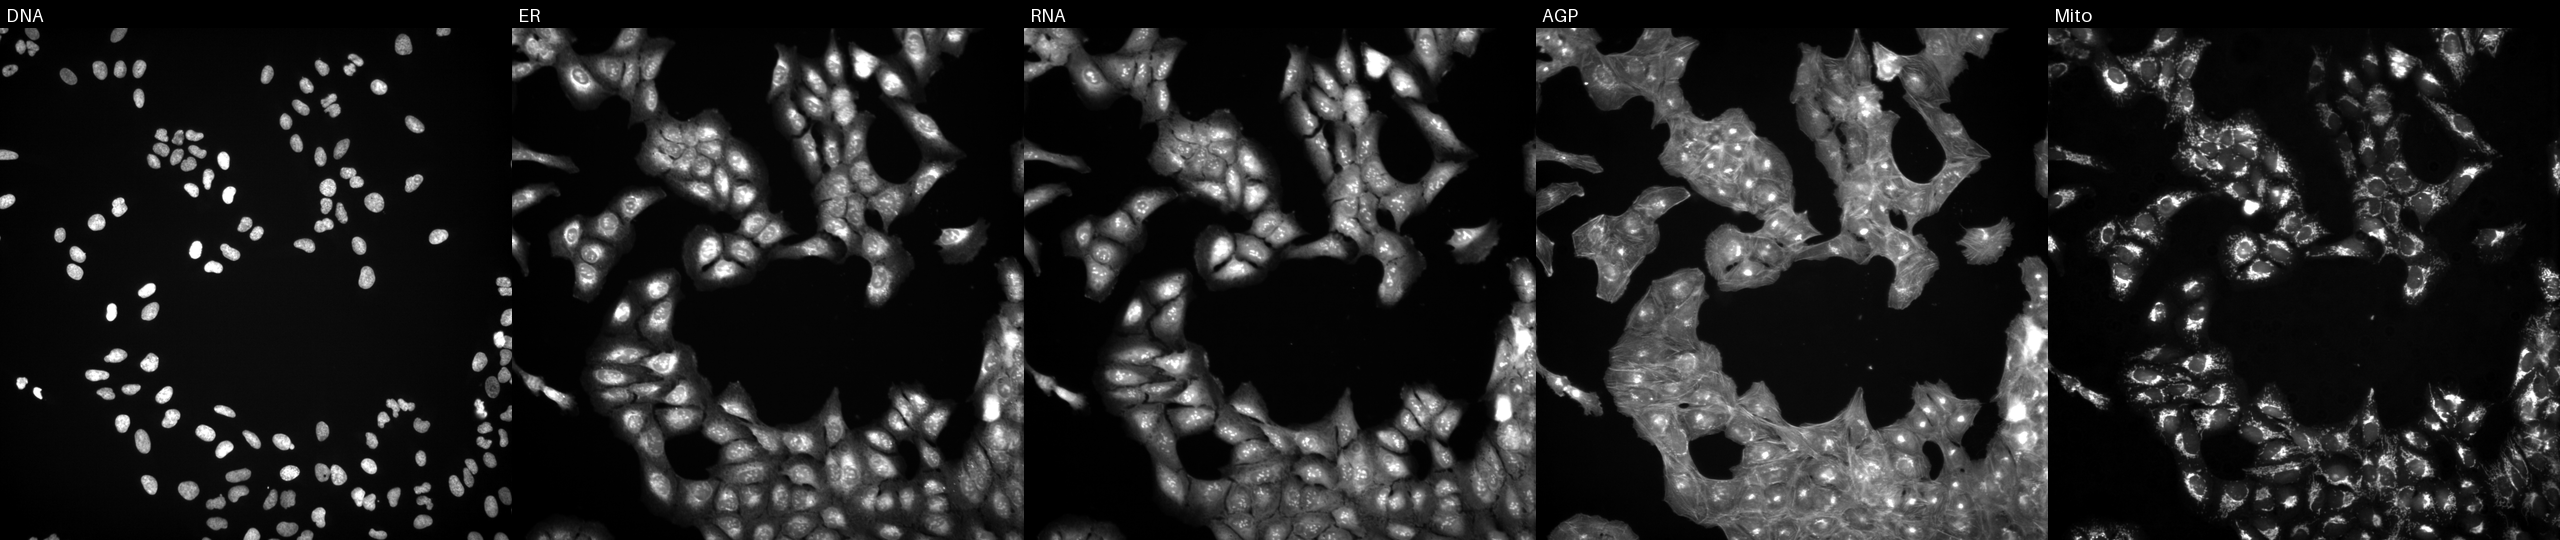
U2OS cells, Cell Painting assay, treated with AMG900 (positive-control compound) (JUMP id JCP2022_037716). Panels show, left to right, DNA, ER, RNA, AGP, and Mito. Each panel is percentile-stretched 16-bit fluorescence.